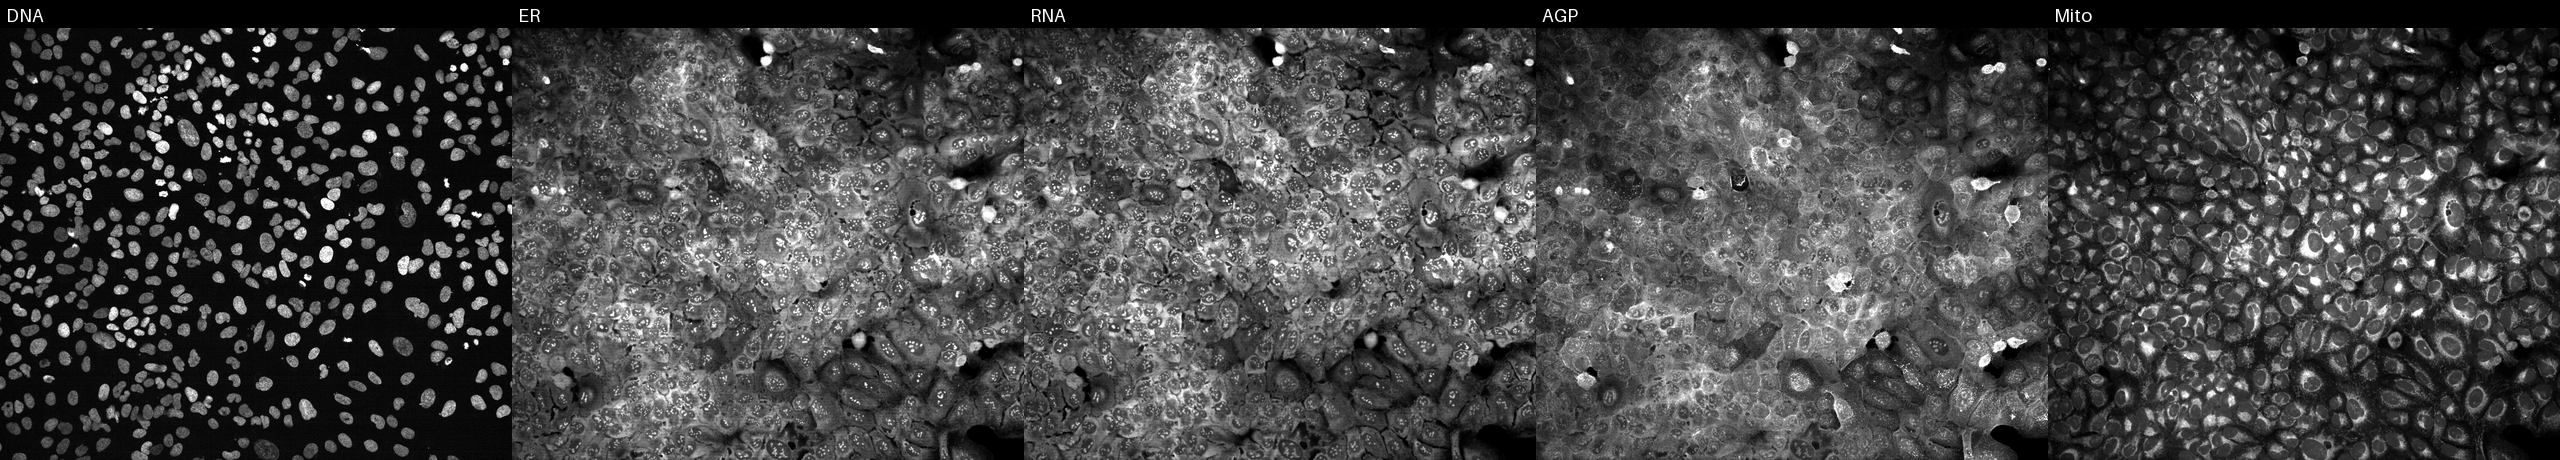
JUMP Cell Painting — CRISPR plate. U2OS cells following CRISPR knockout of PMS2. From left to right: DNA (nuclei); ER (endoplasmic reticulum); RNA (nucleoli and cytoplasmic RNA); AGP (actin cytoskeleton, Golgi, and plasma membrane); Mito (mitochondria). Source 13, plate CP-CC9-R4-04, well P10.